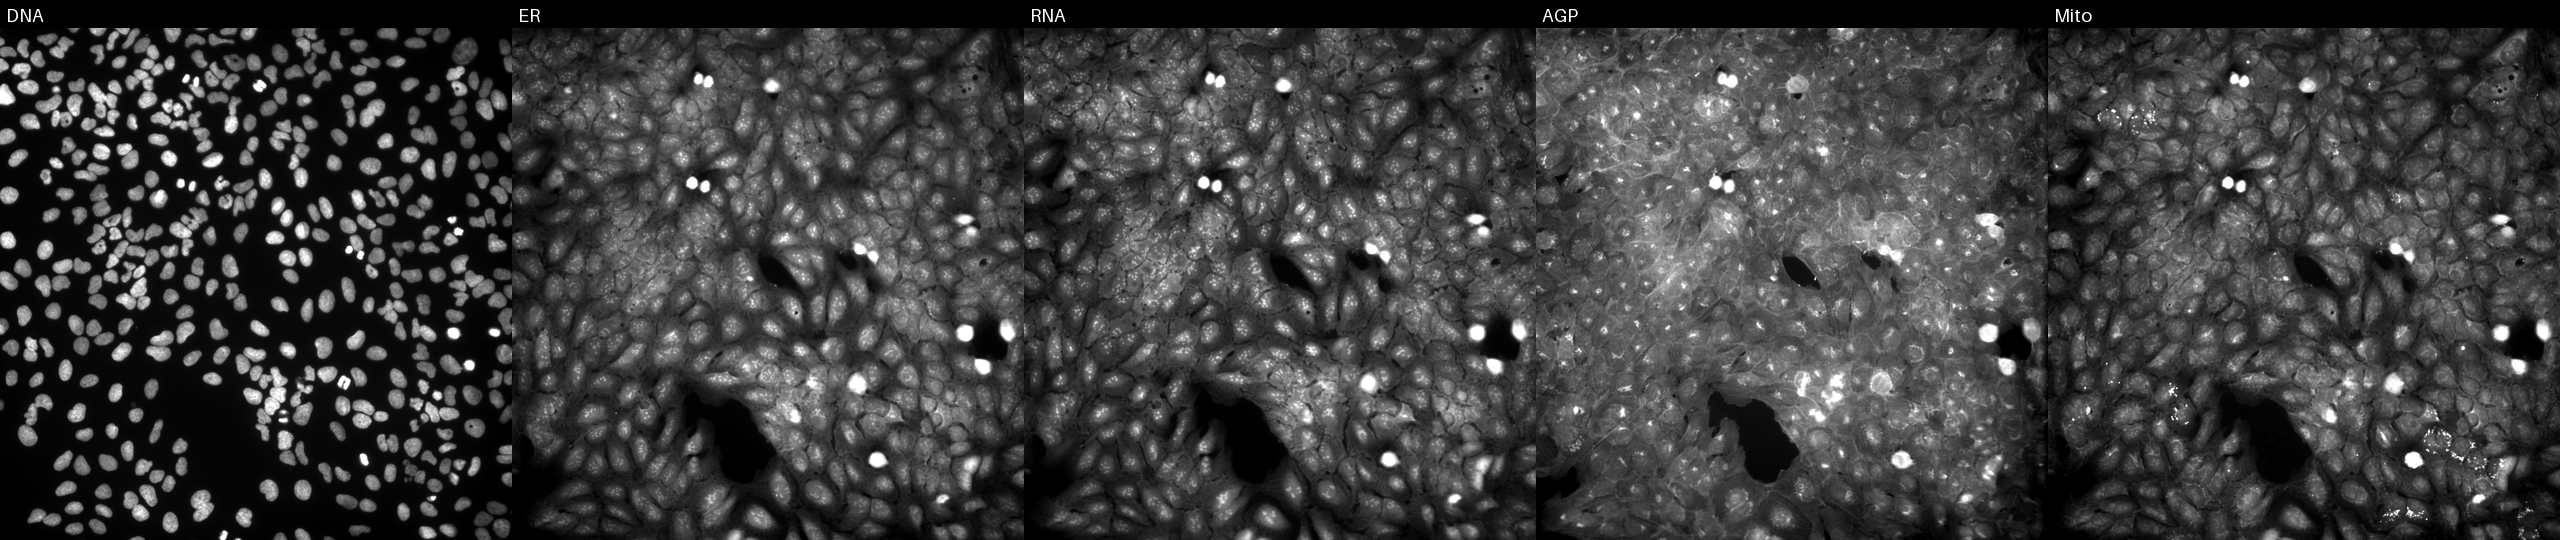
Five-channel Cell Painting image of U2OS cells exposed to a small-molecule compound (InChIKey MEYQJCUAOPKJPB-UHFFFAOYSA-N). From left to right: Hoechst 33342, concanavalin A, SYTO 14, phalloidin and WGA, MitoTracker.